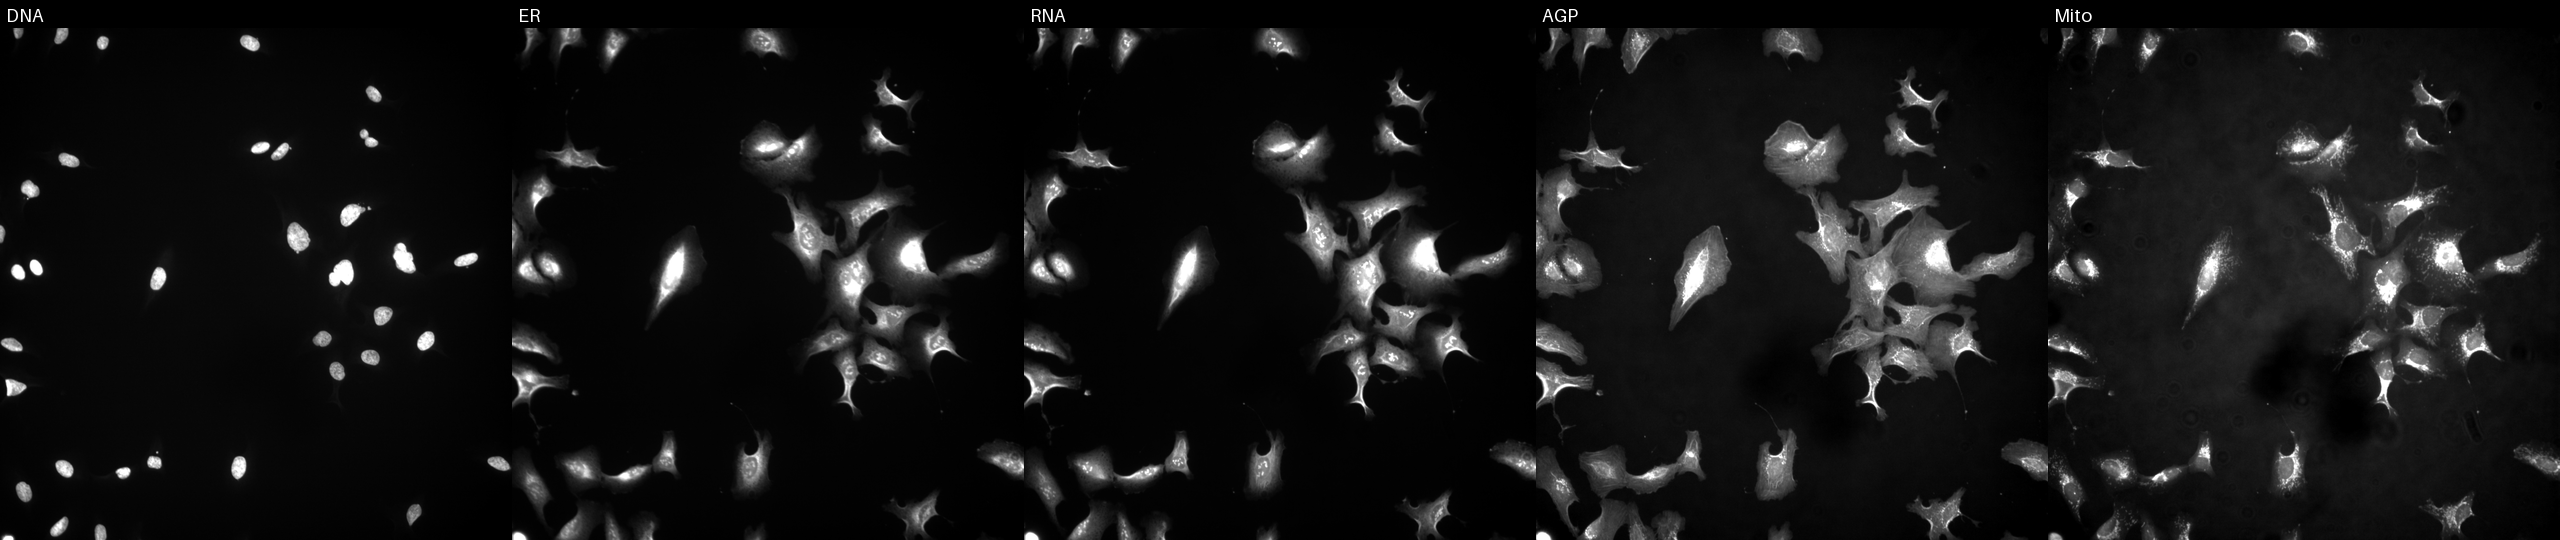
JUMP Cell Painting — ORF plate. U2OS cells transduced with an ORF construct for VAC14. From left to right: Hoechst 33342, concanavalin A, SYTO 14, phalloidin and WGA, MitoTracker.